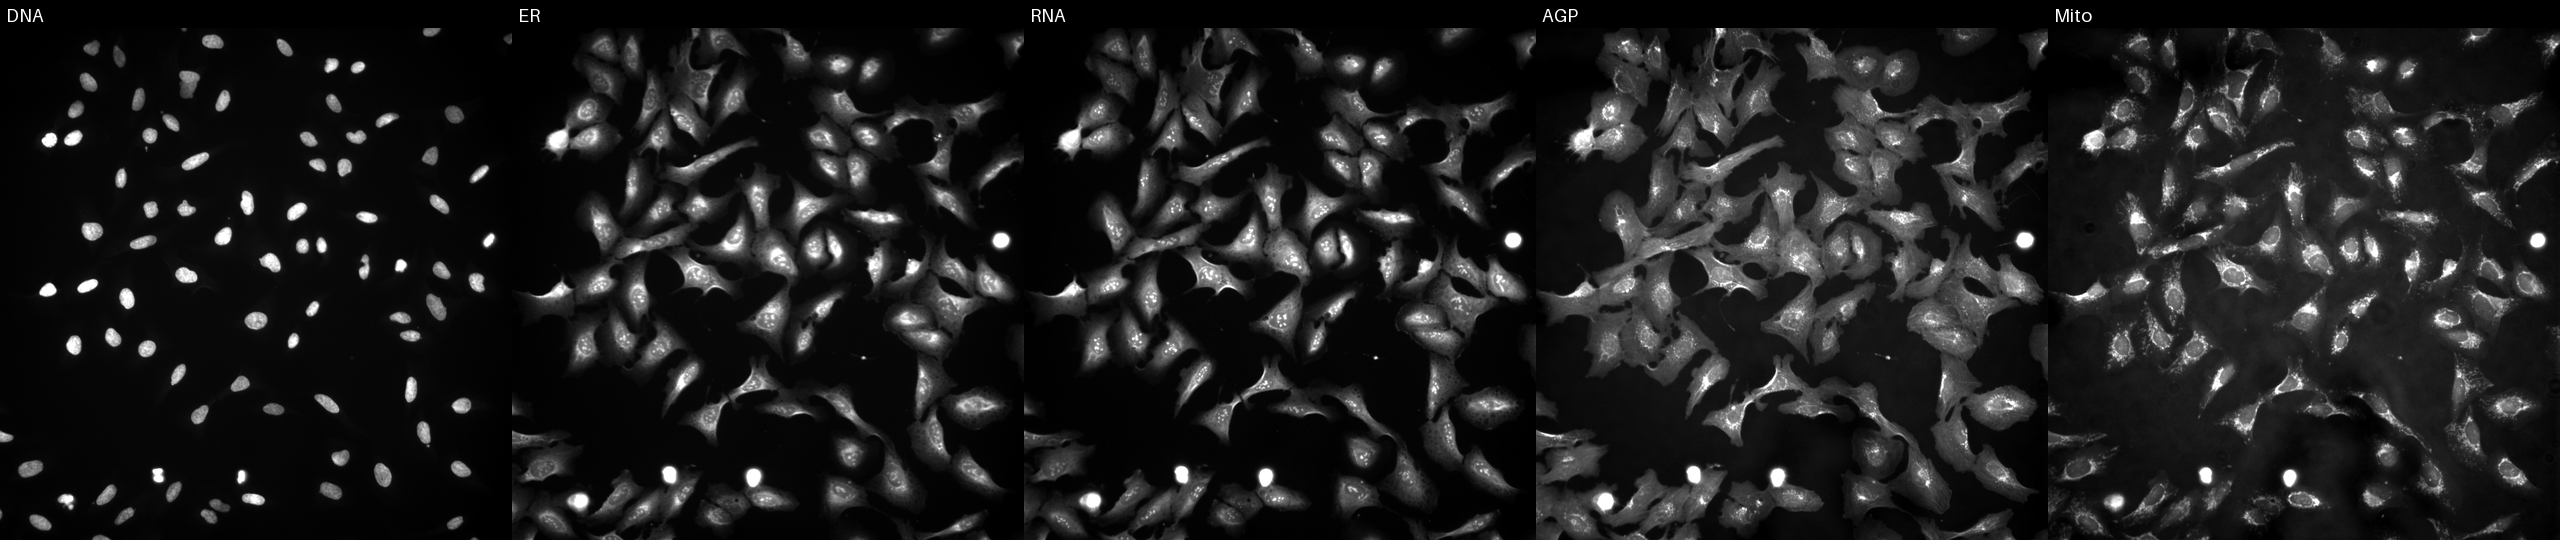
JUMP Cell Painting — ORF plate. U2OS cells overexpressing GBP1 via ORF transduction. Channels (left→right): DNA (nuclei); ER (endoplasmic reticulum); RNA (nucleoli and cytoplasmic RNA); AGP (actin cytoskeleton, Golgi, and plasma membrane); Mito (mitochondria).